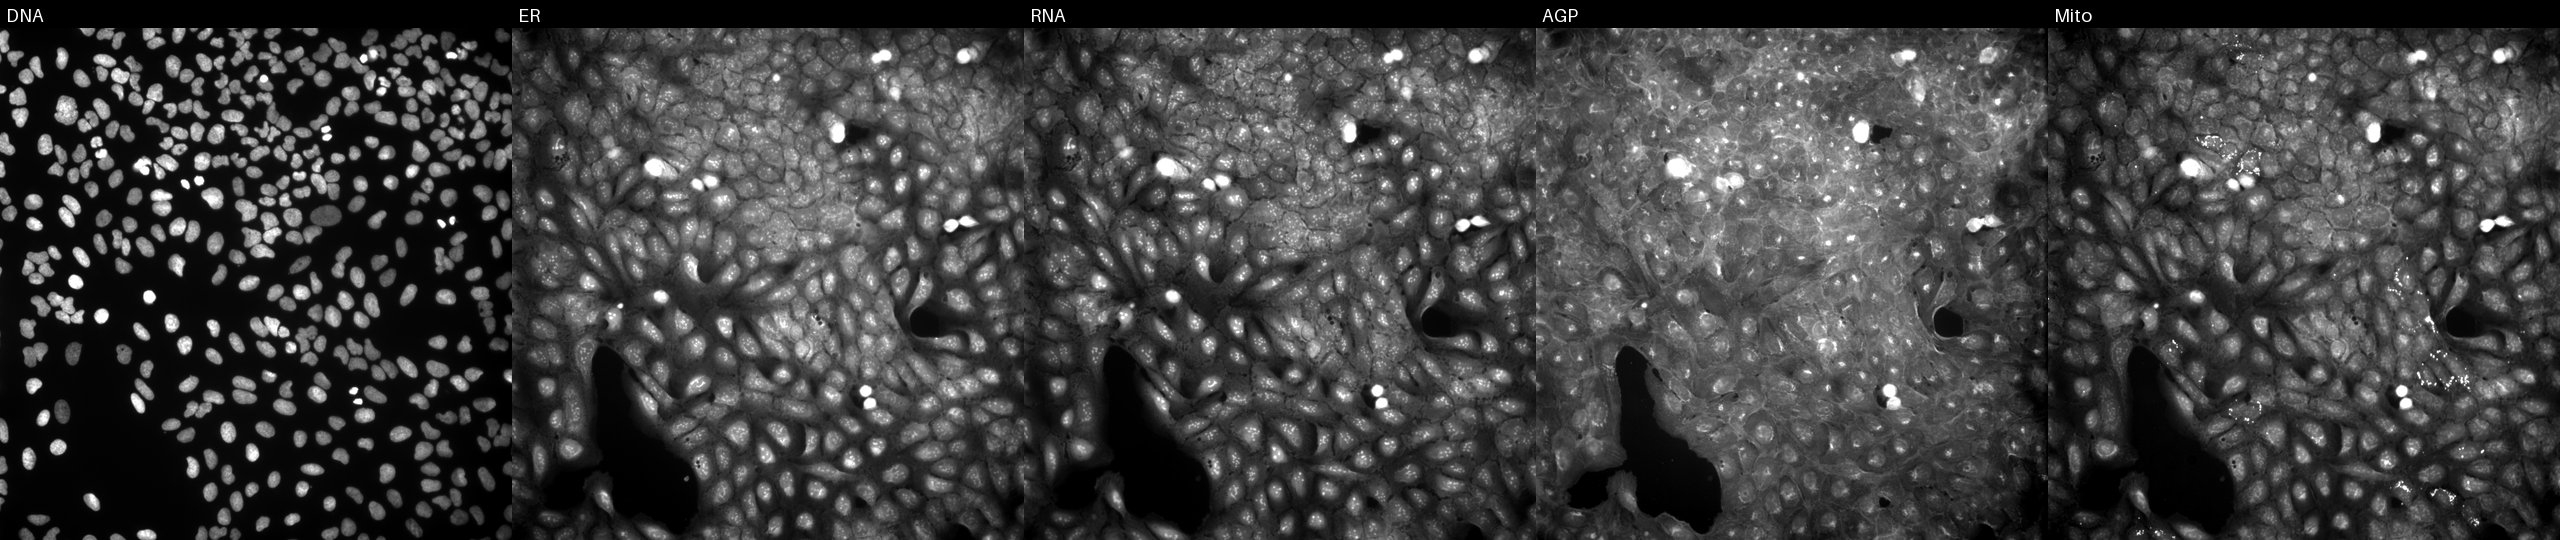
U2OS cells, Cell Painting assay, treated with DMSO vehicle only (negative control). Panels show, left to right, Hoechst 33342, concanavalin A, SYTO 14, phalloidin and WGA, MitoTracker. Each panel is percentile-stretched 16-bit fluorescence.